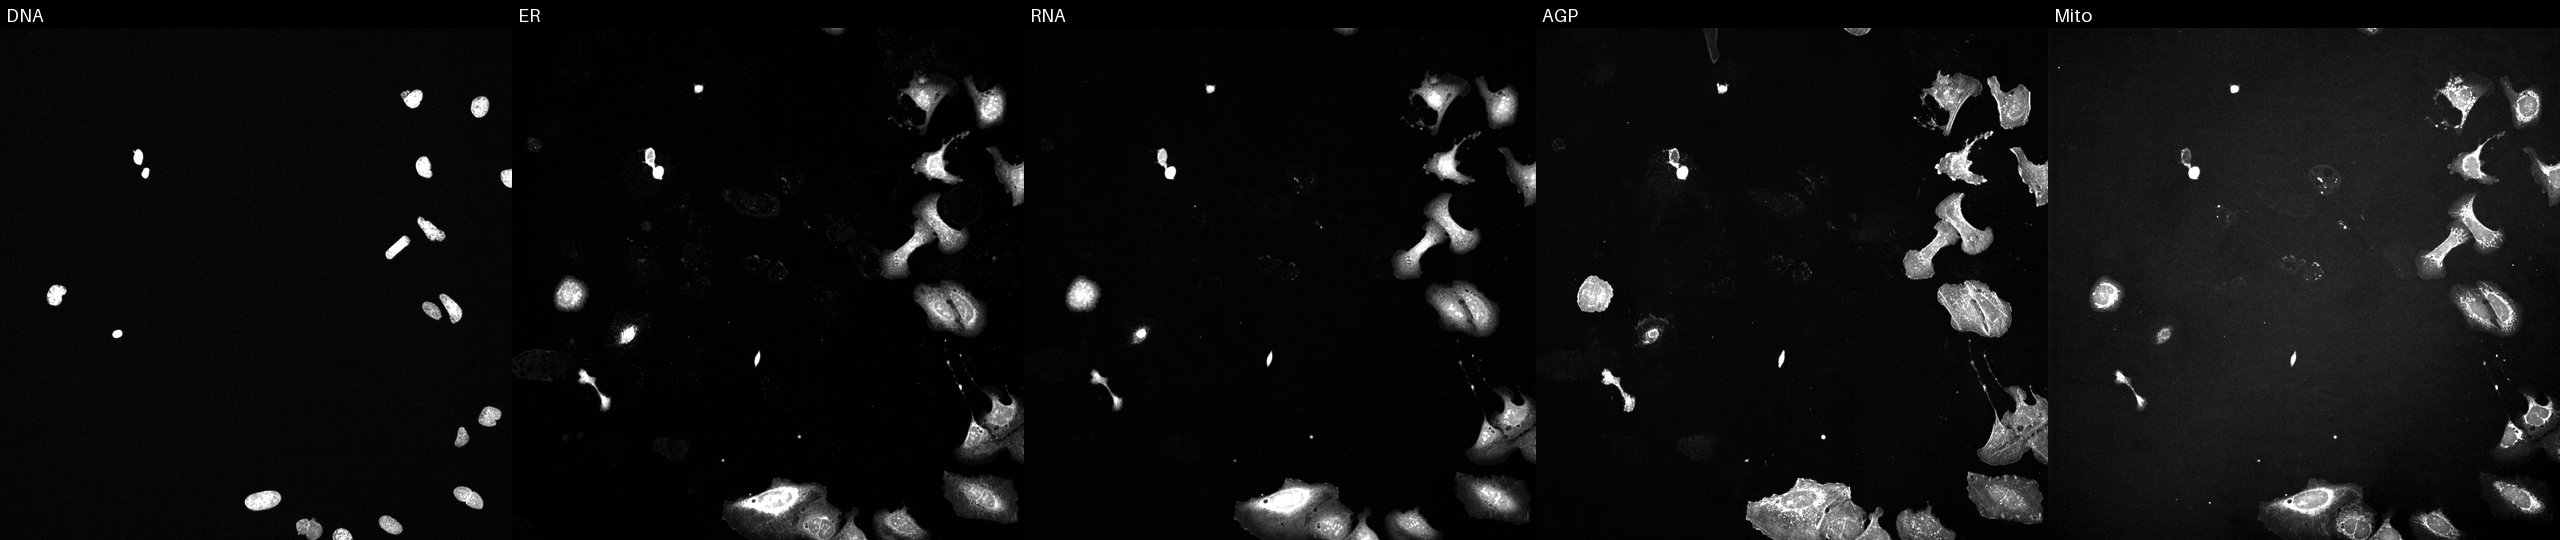
Five-channel Cell Painting image of U2OS cells perturbed with a small-molecule compound. From left to right: DNA, ER, RNA, AGP, and Mito. Source 6, plate 110000294901, well D14.